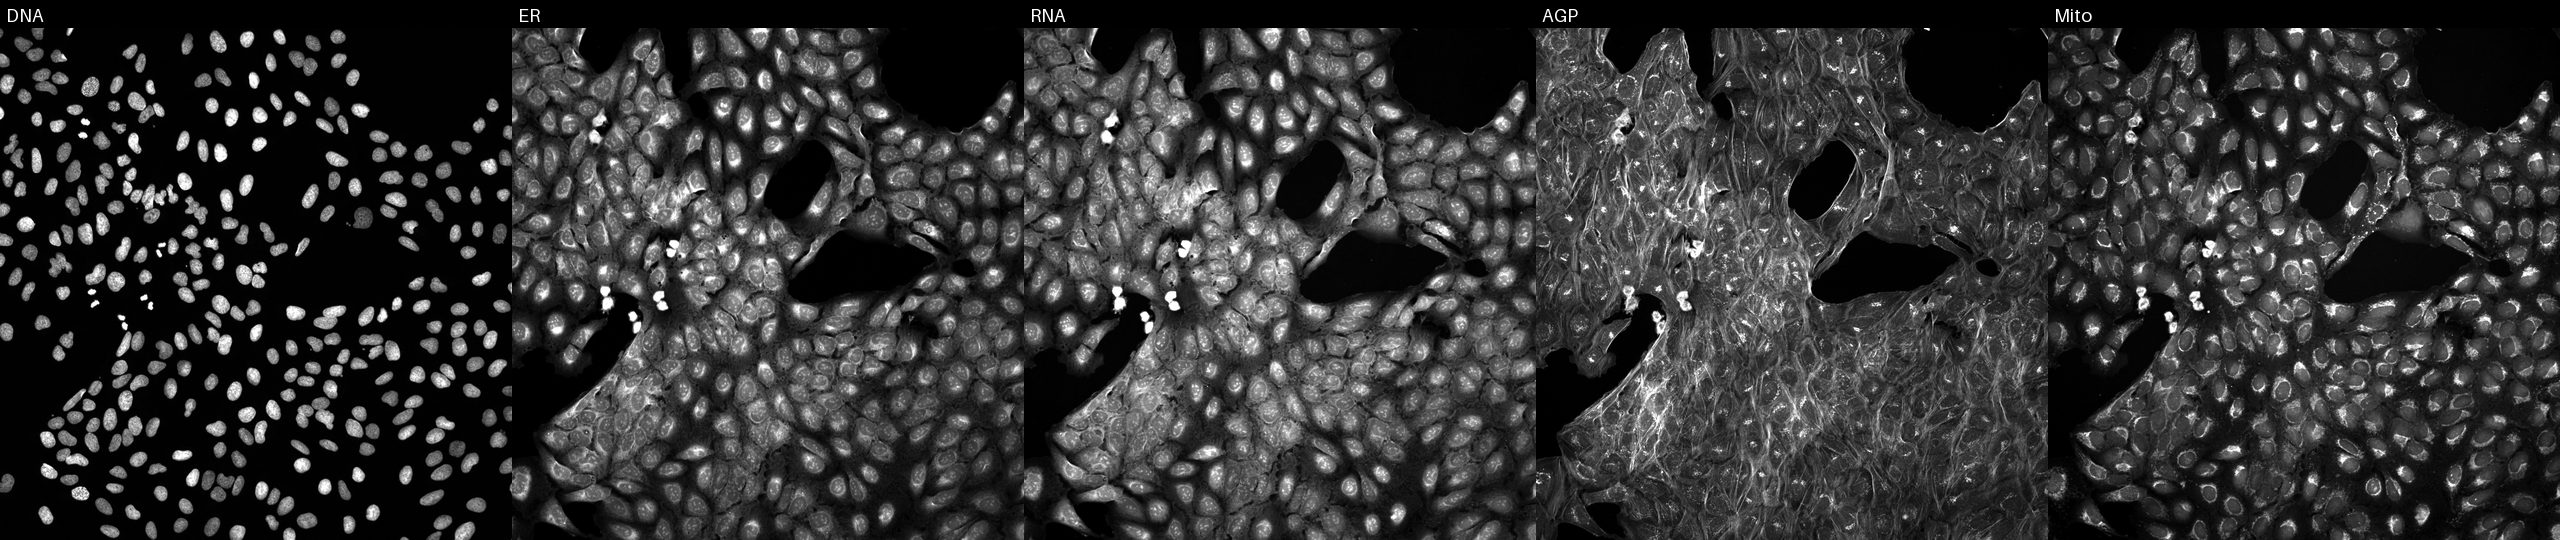
JUMP Cell Painting — TARGET2 plate. U2OS cells exposed to a small-molecule compound. Channels (left→right): DNA, ER, RNA, AGP, and Mito. Source 5, plate ACPJUM051, well E07.